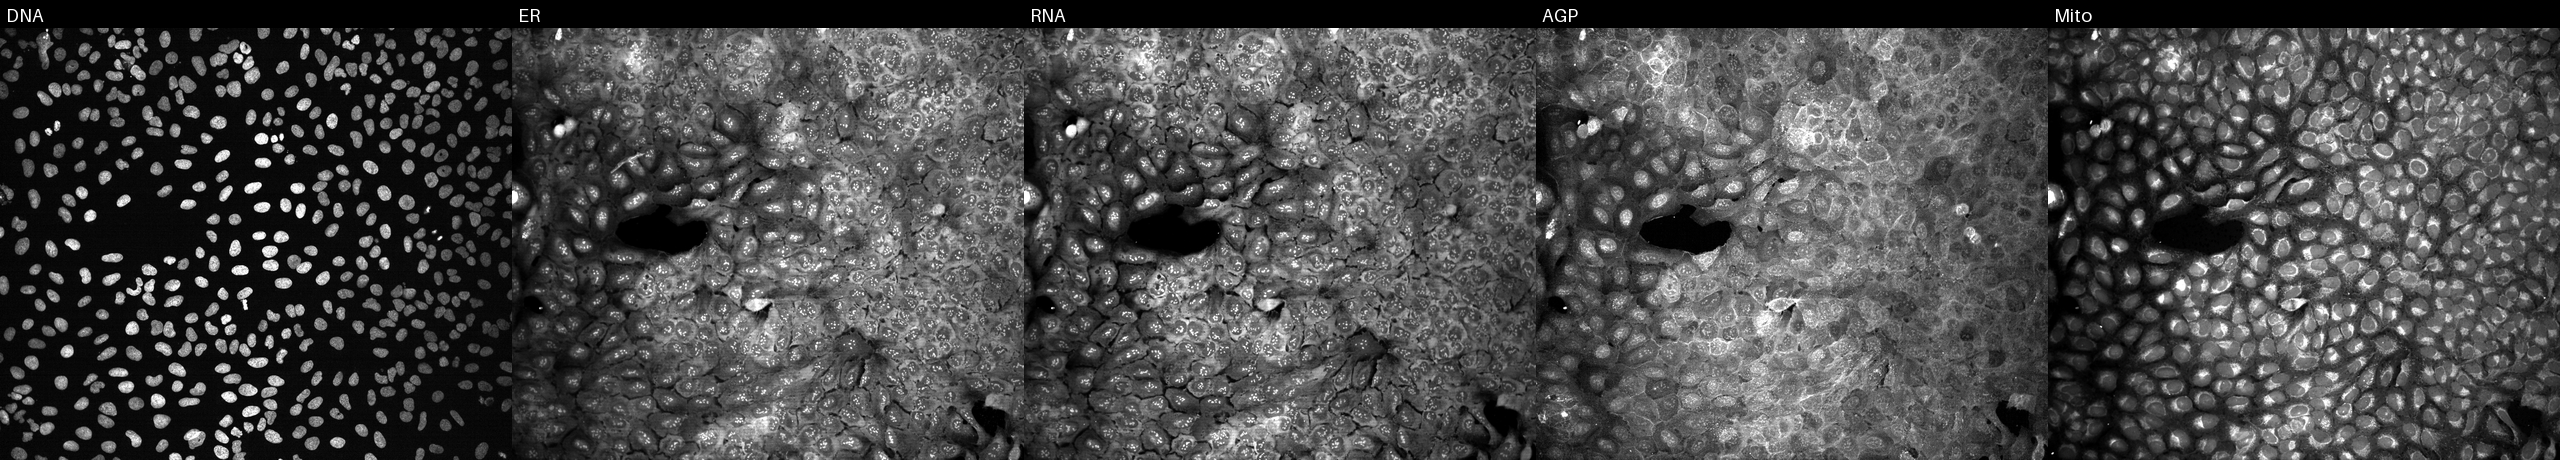
JUMP Cell Painting — CRISPR plate. U2OS cells with no CRISPR guide (negative control). The five panels, left to right, show DNA (nuclei); ER (endoplasmic reticulum); RNA (nucleoli and cytoplasmic RNA); AGP (actin cytoskeleton, Golgi, and plasma membrane); Mito (mitochondria).